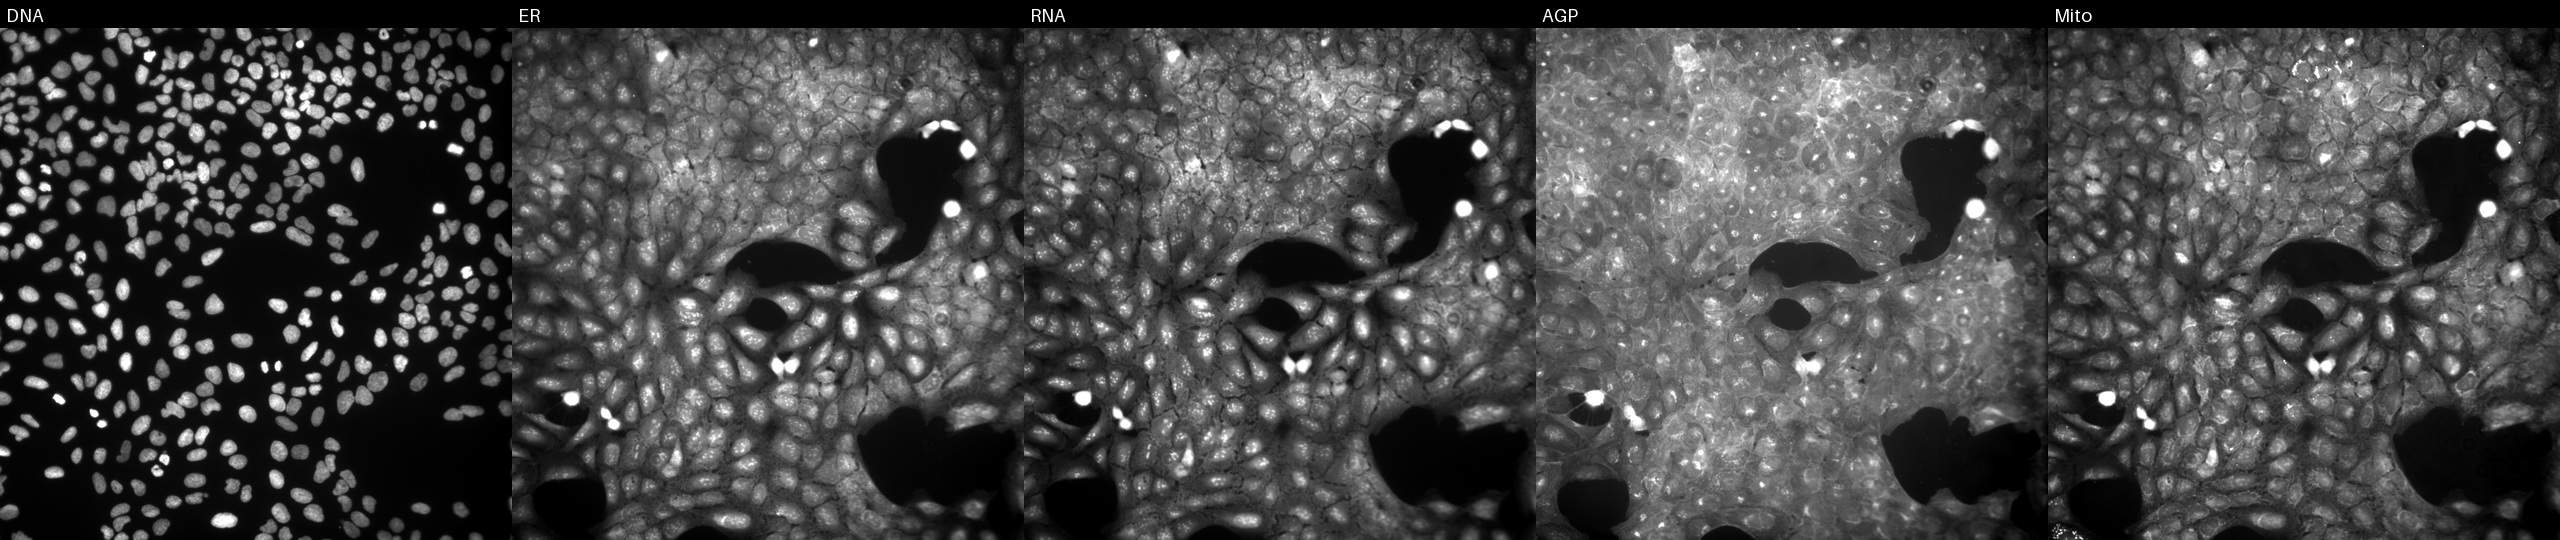
The five panels, left to right, show DNA, ER, RNA, AGP, and Mito. U2OS osteosarcoma cells perturbed with a small-molecule compound (InChIKey ZAXZXIBBEKHDIK-UHFFFAOYSA-N). Cell Painting assay, JUMP-CP dataset. Source 9, plate GR00003382, well P42.